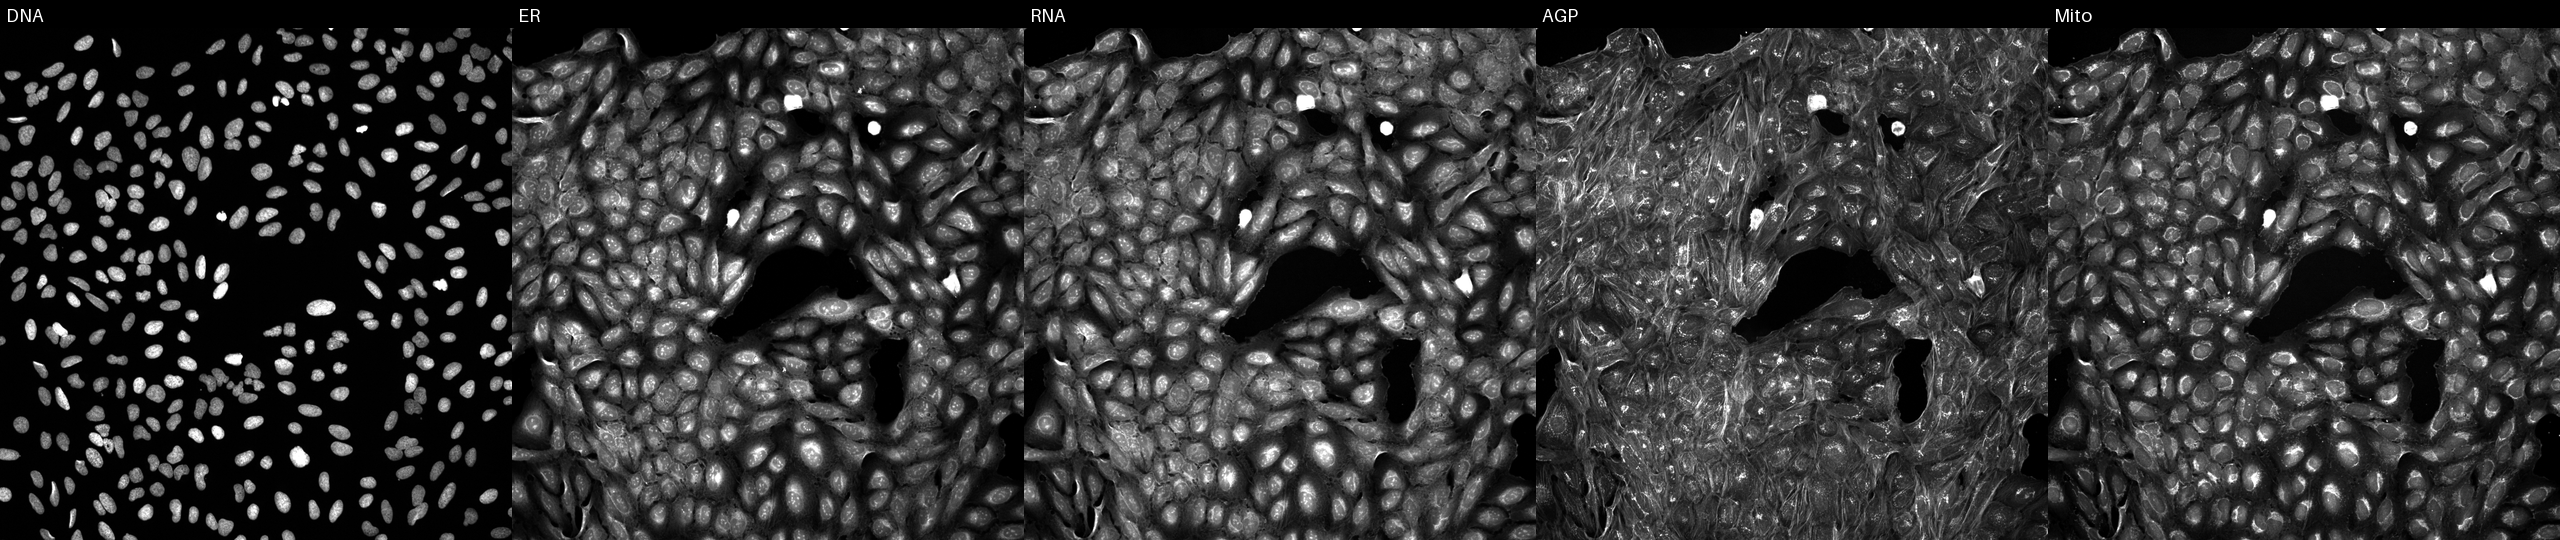
JUMP Cell Painting — COMPOUND plate. U2OS cells perturbed with a small-molecule compound (InChIKey FLWCADSYXCGSNZ-UHFFFAOYSA-N). From left to right: Hoechst 33342, concanavalin A, SYTO 14, phalloidin and WGA, MitoTracker.